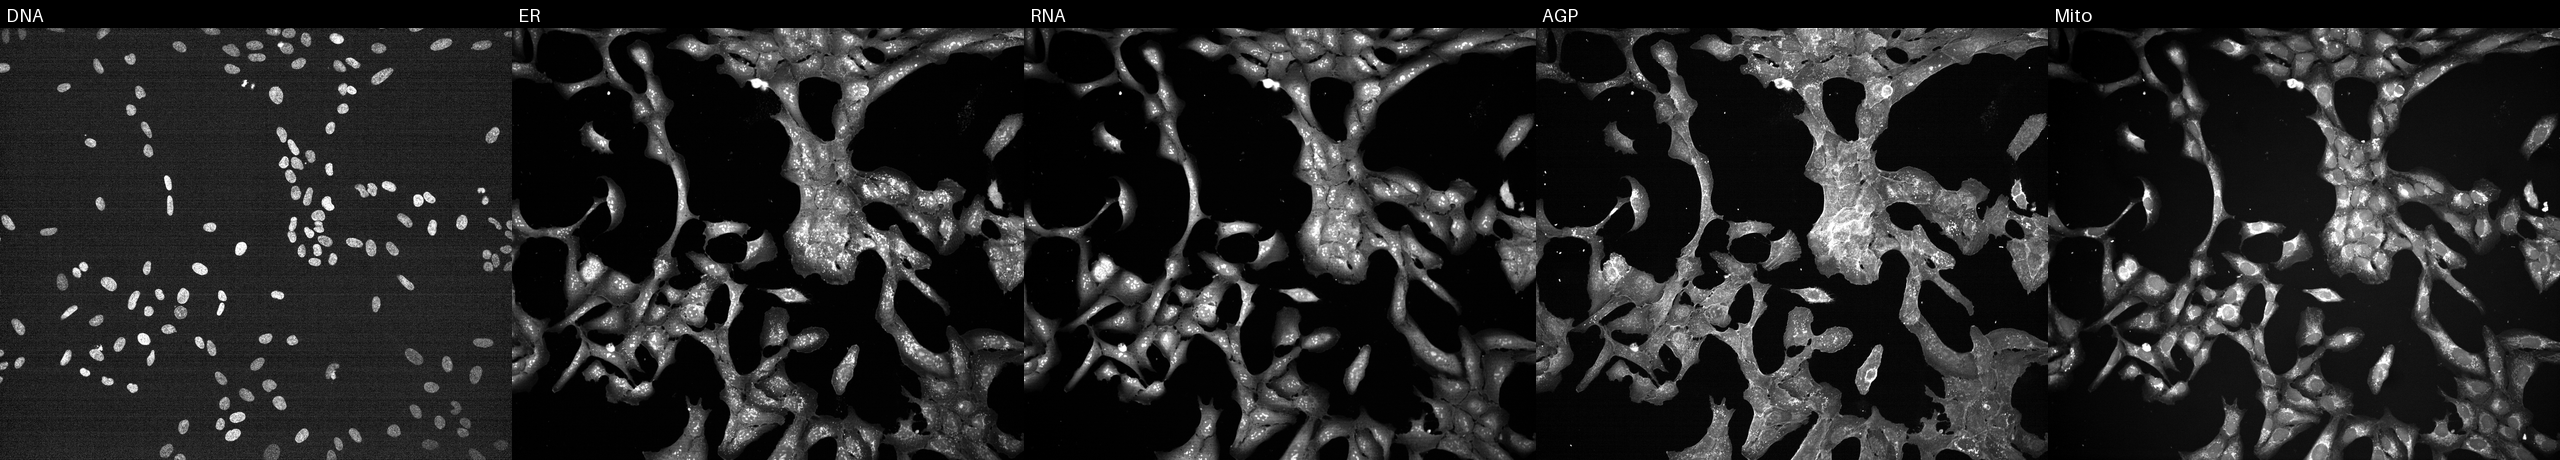
Five-channel Cell Painting image of U2OS cells treated with a small-molecule compound (InChIKey NUIKTBLZSPQGCP-UHFFFAOYSA-N). The five panels, left to right, show DNA (nuclei); ER (endoplasmic reticulum); RNA (nucleoli and cytoplasmic RNA); AGP (actin cytoskeleton, Golgi, and plasma membrane); Mito (mitochondria).